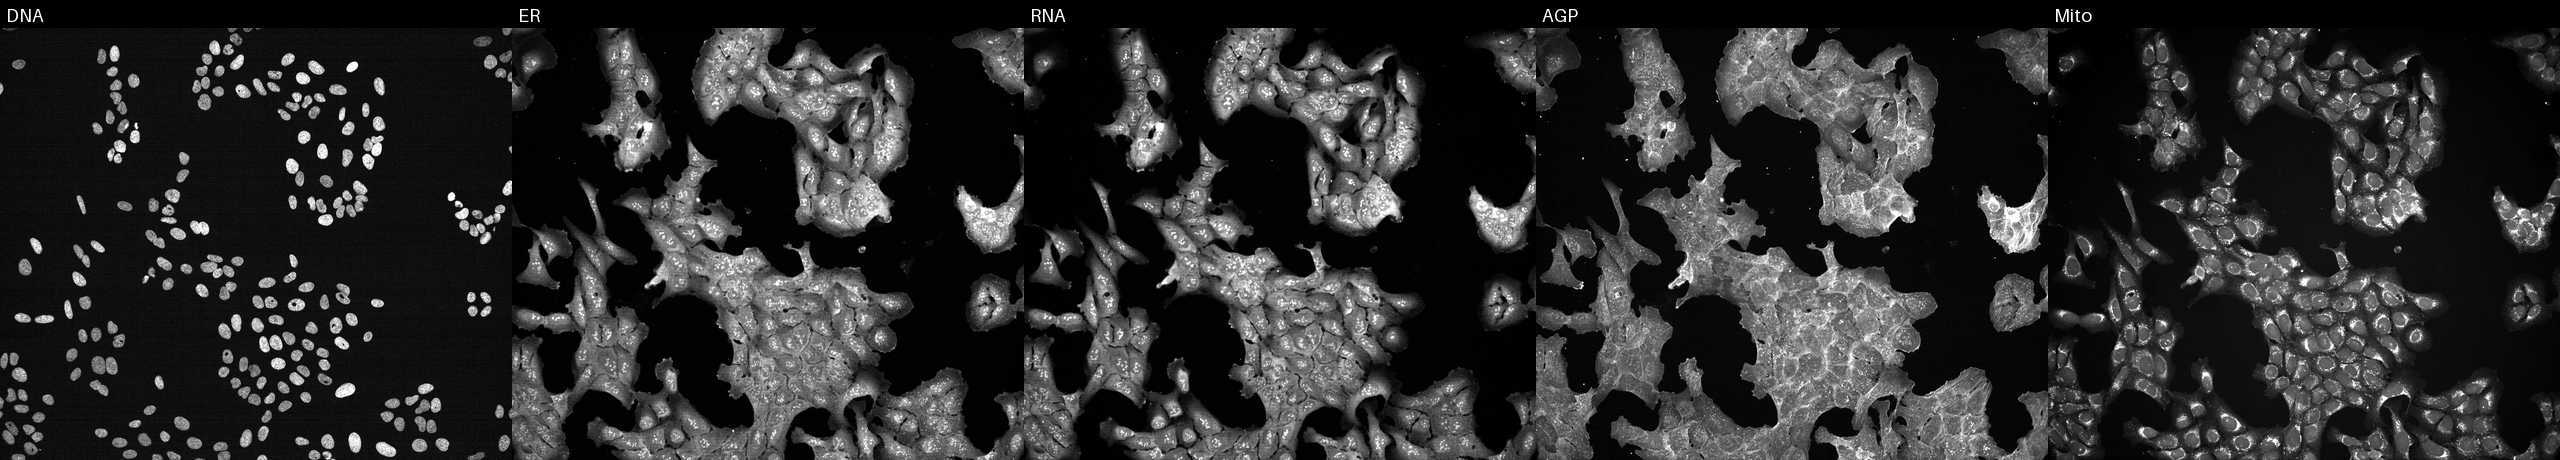
Panels show, left to right, DNA, ER, RNA, AGP, and Mito. U2OS osteosarcoma cells perturbed with a small-molecule compound (InChIKey WGZOTBUYUFBEPZ-UHFFFAOYSA-N). Cell Painting assay, JUMP-CP dataset. Source 7, plate CP3-SC1-25, well B09.